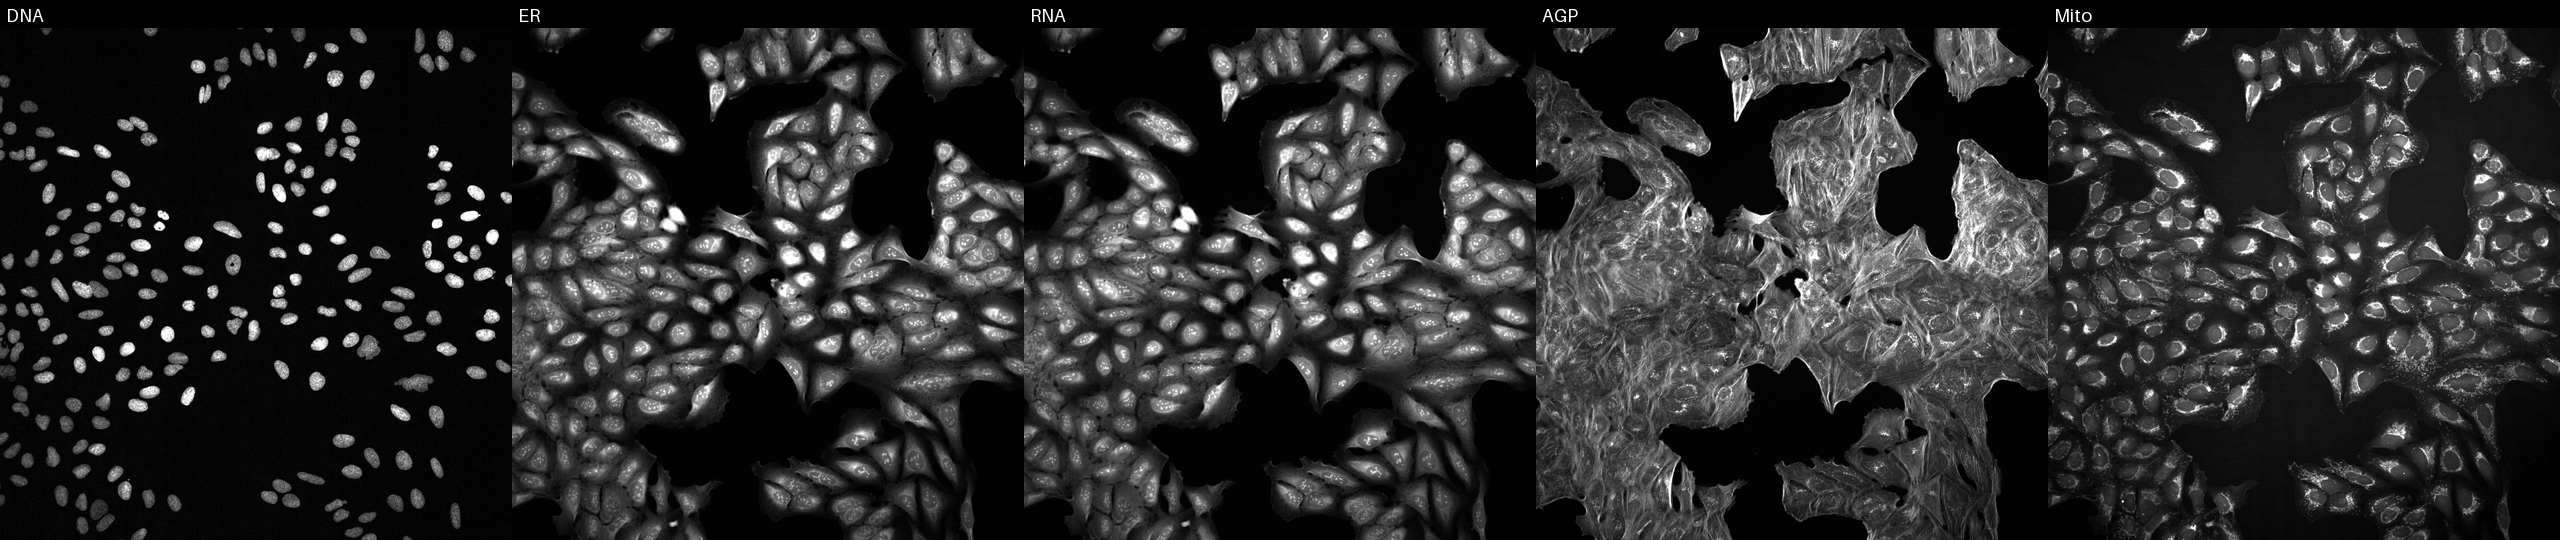
JUMP Cell Painting — COMPOUND plate. U2OS cells with an unidentified perturbation (not annotated in JUMP metadata). The five panels, left to right, show DNA (nuclei); ER (endoplasmic reticulum); RNA (nucleoli and cytoplasmic RNA); AGP (actin cytoskeleton, Golgi, and plasma membrane); Mito (mitochondria).